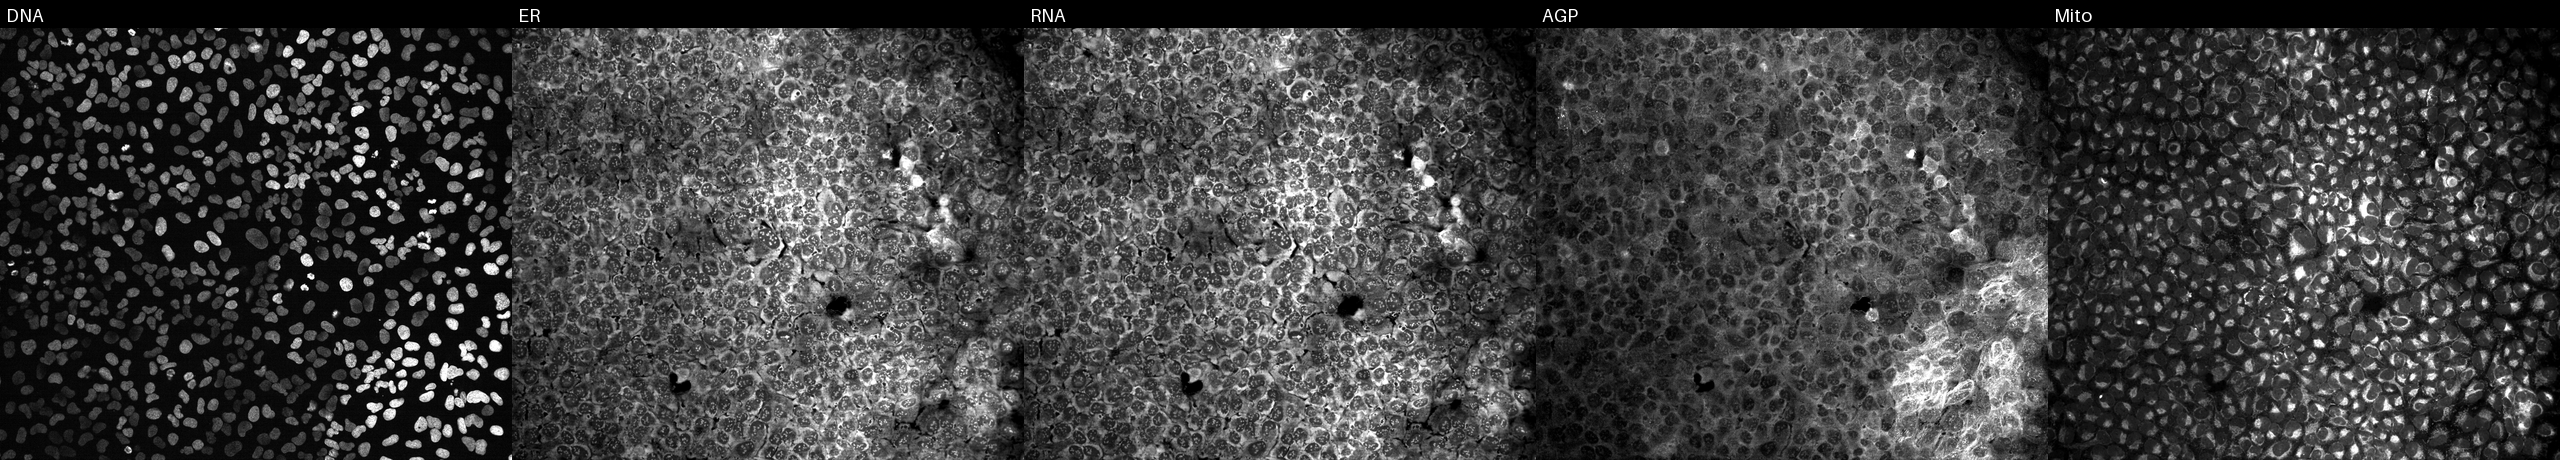
High-content fluorescence microscopy (Cell Painting). Cell line: U2OS. Perturbation: with no CRISPR guide (negative control) (JUMP id JCP2022_800001). Channels (left→right): DNA (nuclei); ER (endoplasmic reticulum); RNA (nucleoli and cytoplasmic RNA); AGP (actin cytoskeleton, Golgi, and plasma membrane); Mito (mitochondria). Source 13, plate CP-CC9-R3-01, well H02.